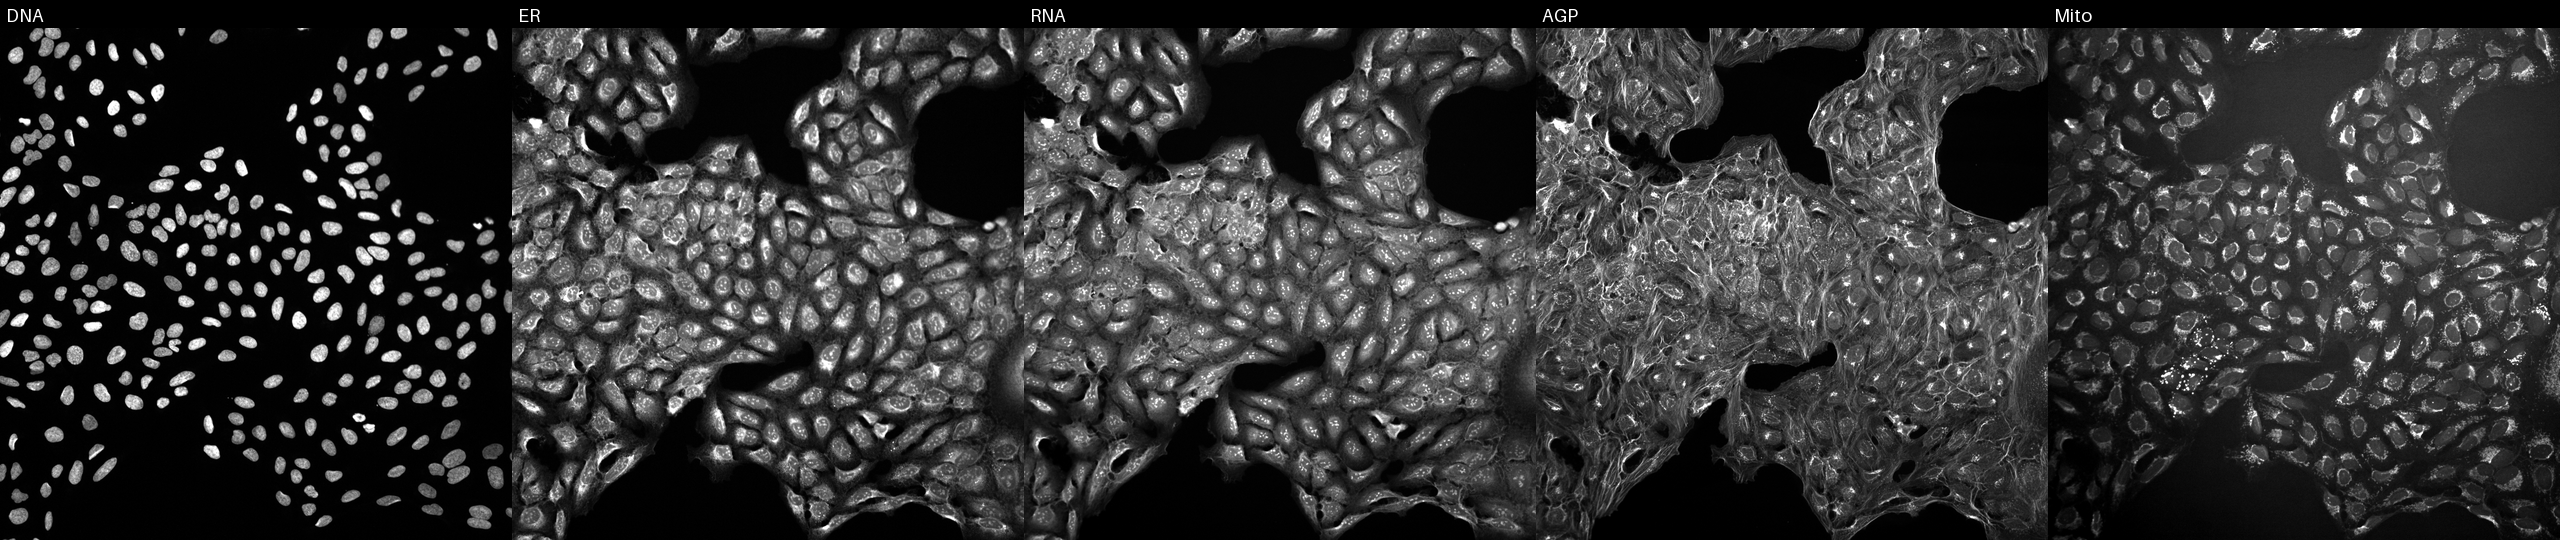
This image strip shows the five Cell Painting channels for a single field of U2OS cells in an empty control well (no perturbation). From left to right: Hoechst 33342, concanavalin A, SYTO 14, phalloidin and WGA, MitoTracker. Source 10, plate Dest210531-152324, well C09.